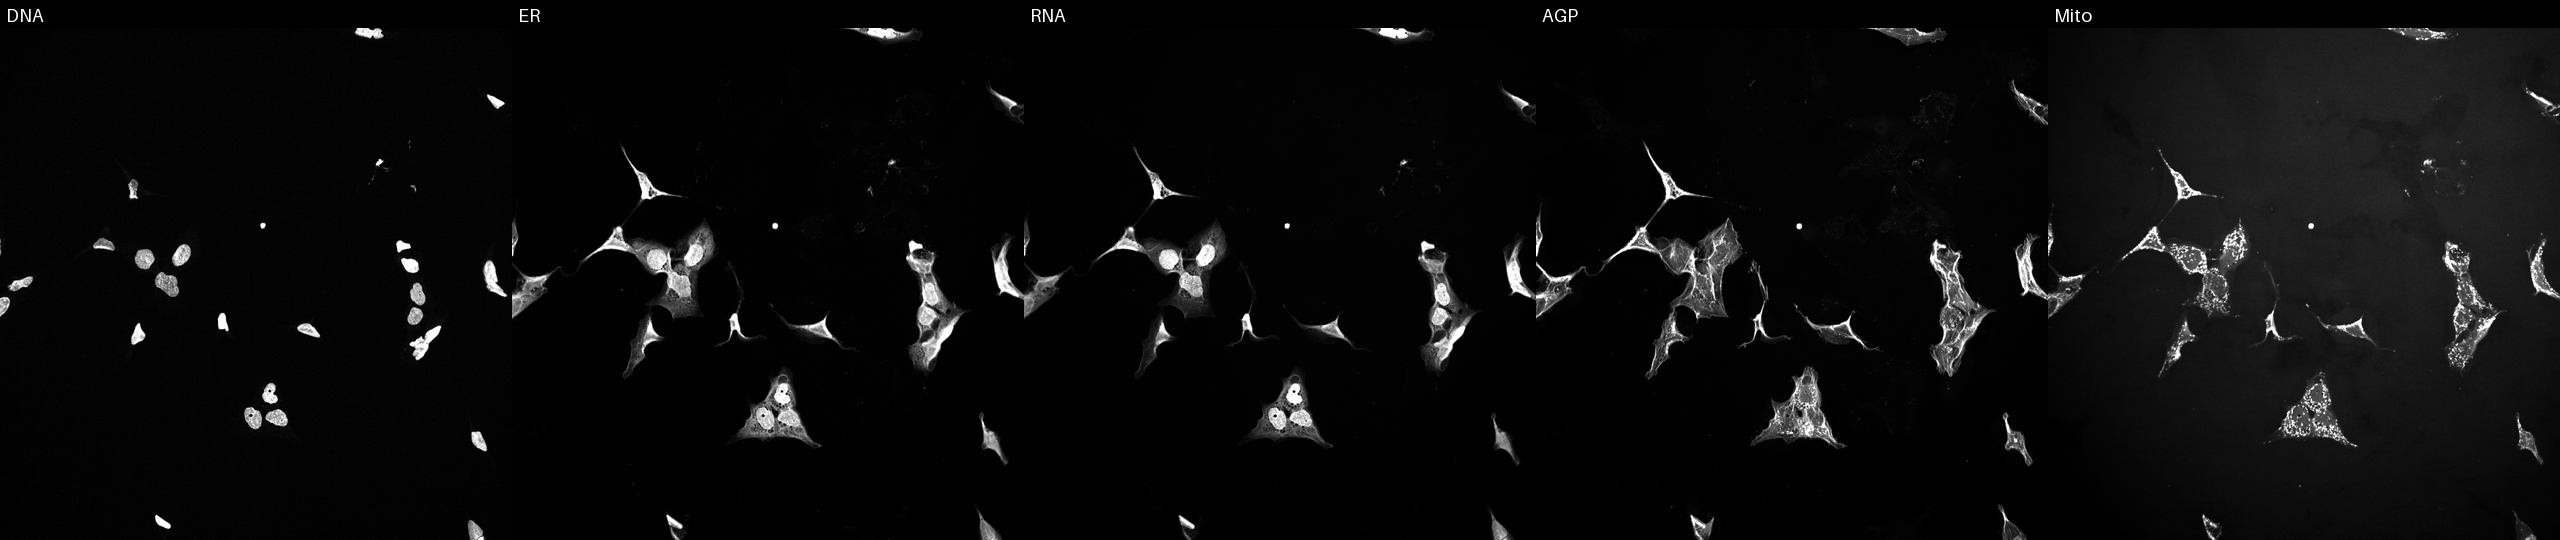
Five-channel Cell Painting image of U2OS cells perturbed with a small-molecule compound. Channels (left→right): DNA (nuclei); ER (endoplasmic reticulum); RNA (nucleoli and cytoplasmic RNA); AGP (actin cytoskeleton, Golgi, and plasma membrane); Mito (mitochondria).